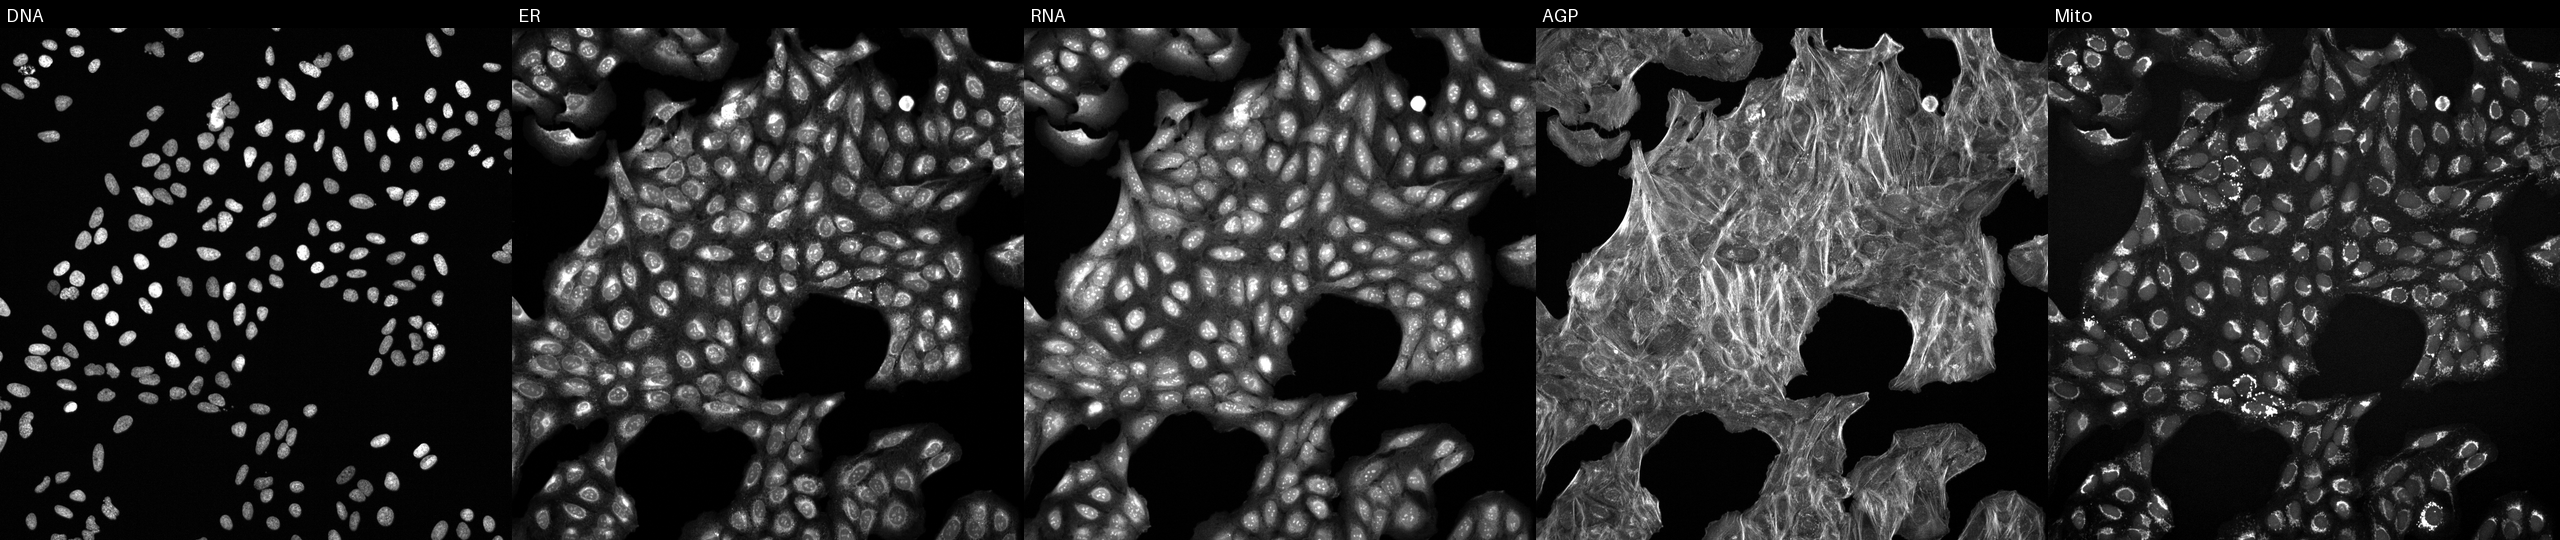
U2OS cells, Cell Painting assay, exposed to a small-molecule compound (InChIKey LFHVBEFBWYSEKC-UHFFFAOYSA-N) (JUMP id JCP2022_049057). The five panels, left to right, show DNA, ER, RNA, AGP, and Mito. Each panel is percentile-stretched 16-bit fluorescence. Source 6, plate 110000293082, well E15.